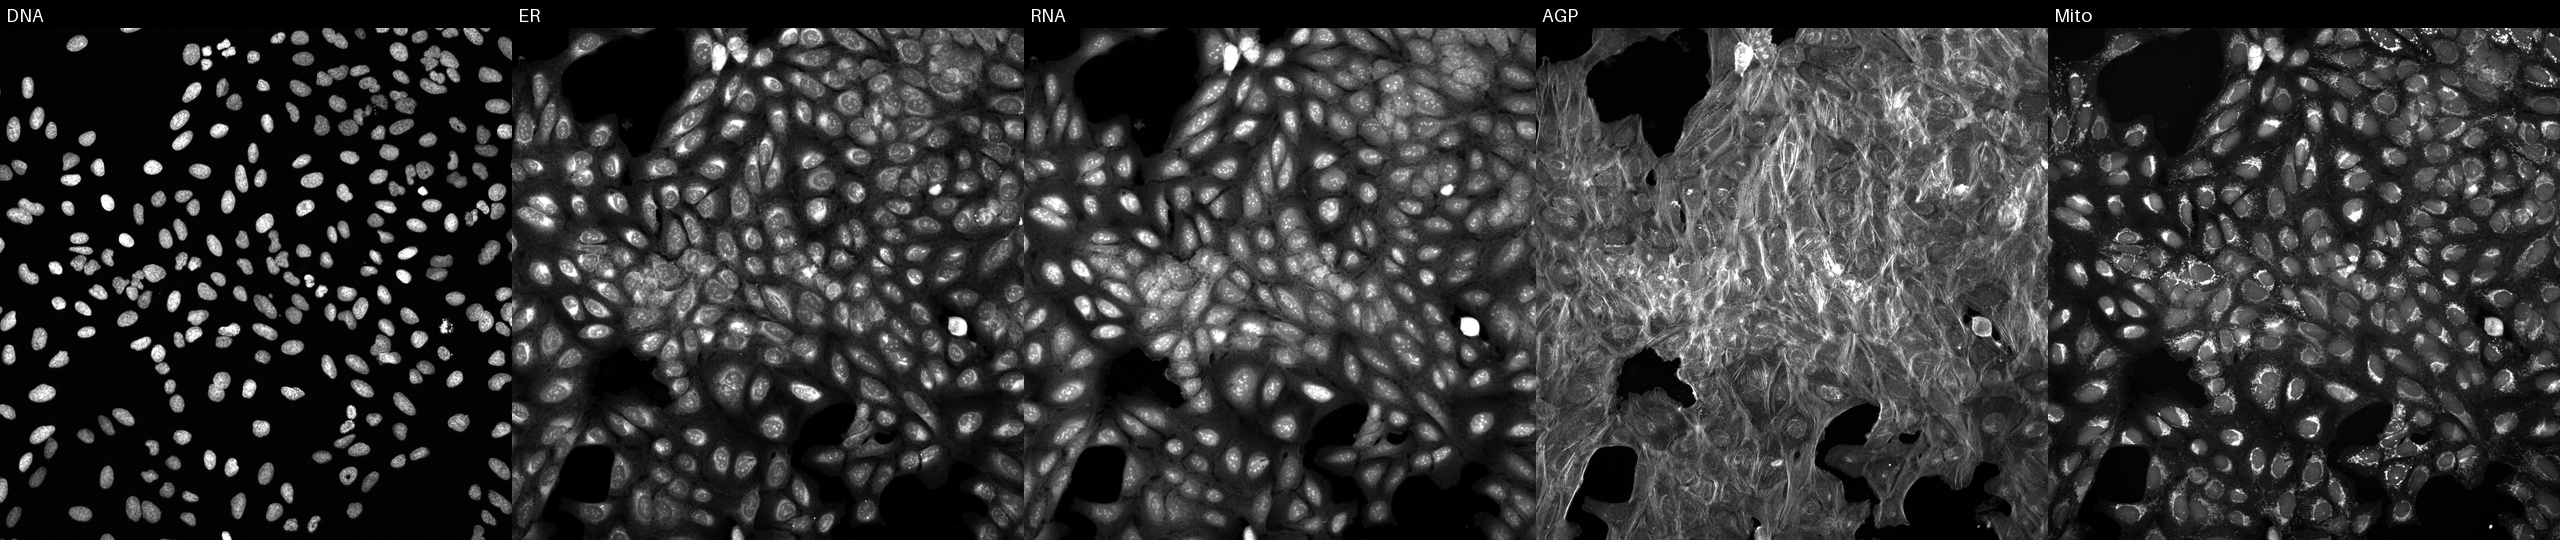
High-content fluorescence microscopy (Cell Painting). Cell line: U2OS. Perturbation: perturbed with a small-molecule compound (InChIKey VCKUSRYTPJJLNI-UHFFFAOYSA-N) [SMILES: COc1cc2[nH]c(N3CCN(C(=O)C4CCCO4)CC3)nc(=N)c2cc1OC]. The five panels, left to right, show DNA, ER, RNA, AGP, and Mito.